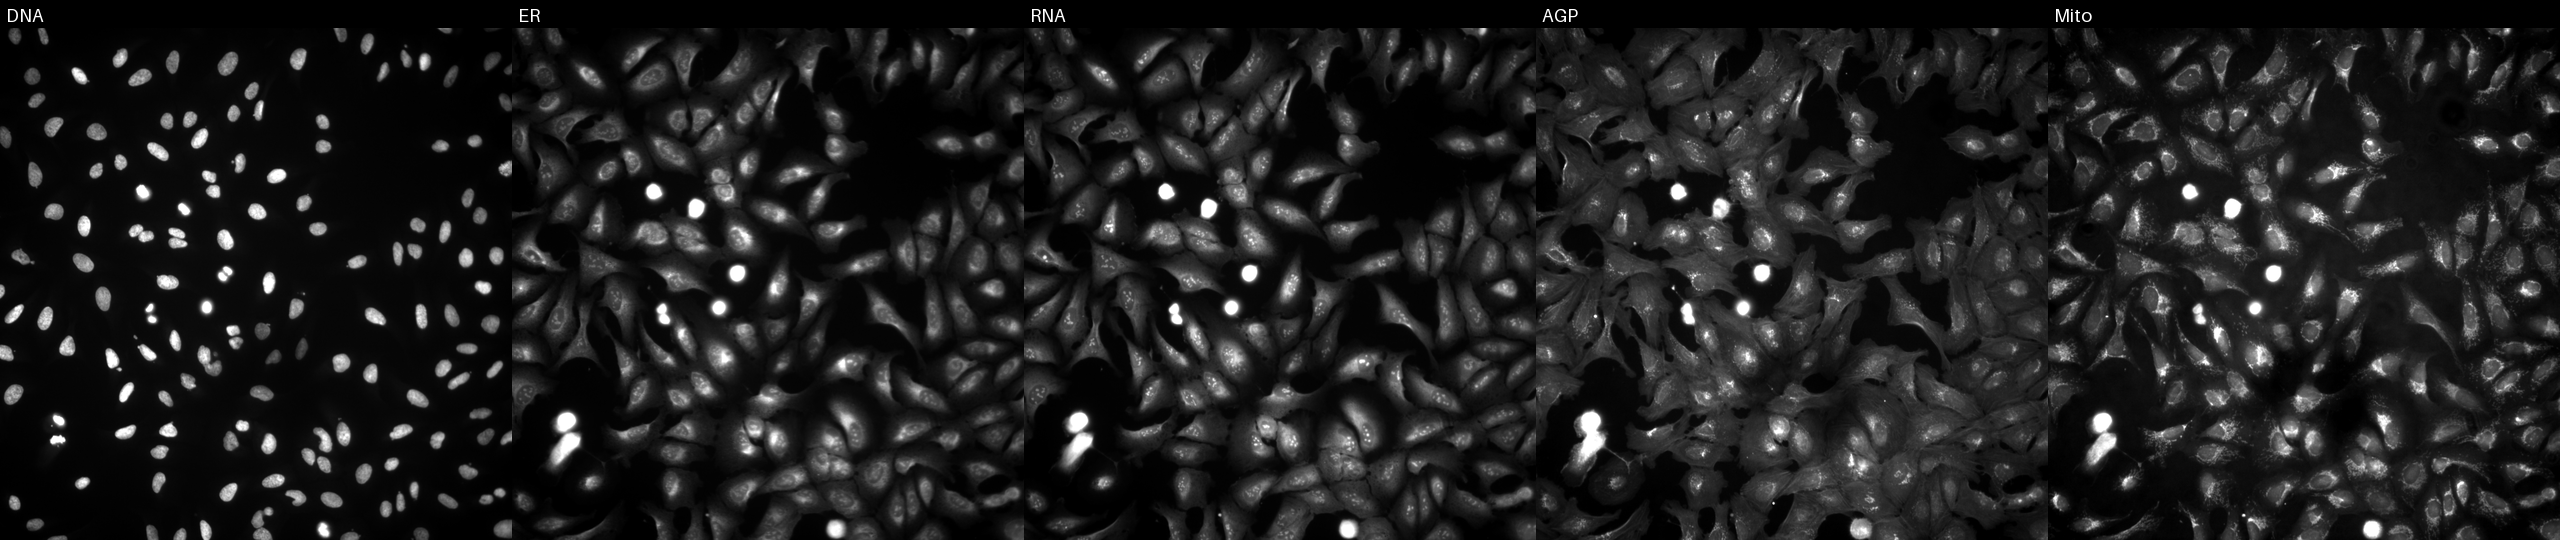
This image strip shows the five Cell Painting channels for a single field of U2OS cells untreated (empty-well control) (JUMP id JCP2022_999999). Channels (left→right): DNA (nuclei); ER (endoplasmic reticulum); RNA (nucleoli and cytoplasmic RNA); AGP (actin cytoskeleton, Golgi, and plasma membrane); Mito (mitochondria). Source 4, plate BR00124790, well H24.